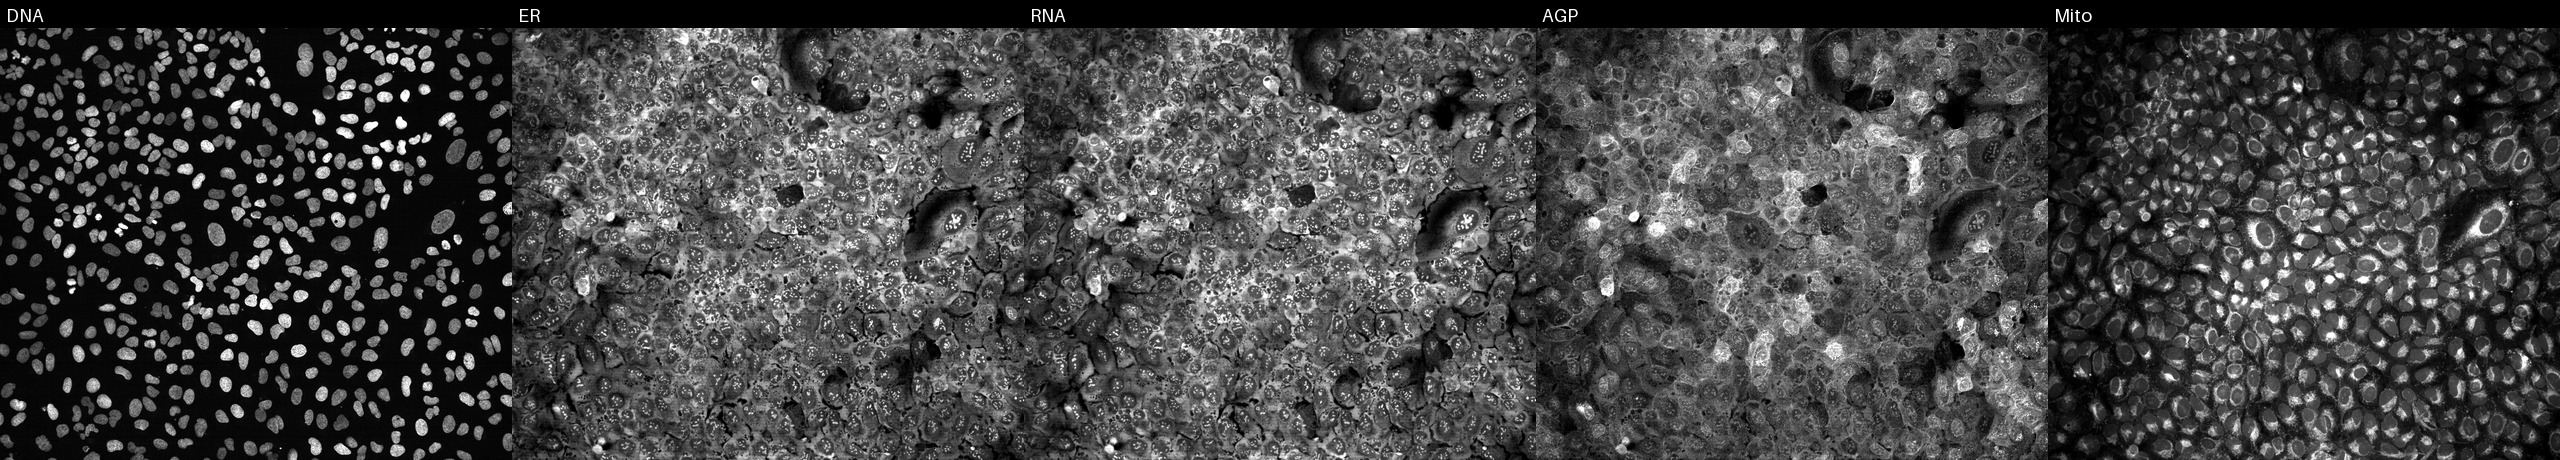
High-content fluorescence microscopy (Cell Painting). Cell line: U2OS. Perturbation: CRISPR-edited to disrupt DCLRE1A. From left to right: DNA, ER, RNA, AGP, and Mito. Source 13, plate CP-CC9-R2-02, well P20.